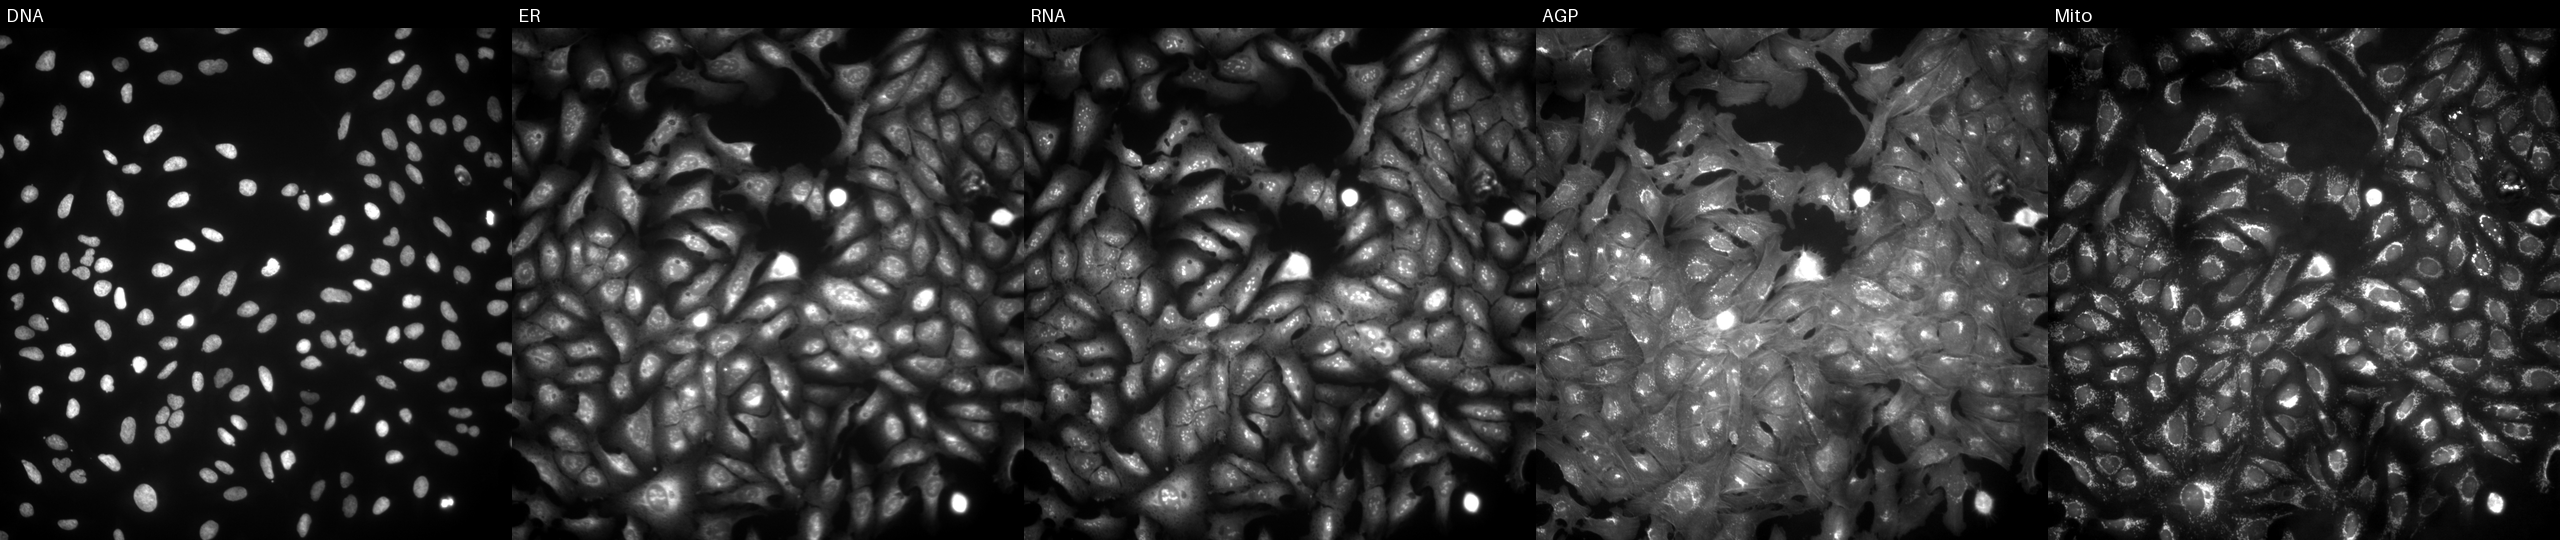
U2OS cells, Cell Painting assay, with PRPH overexpressed (ORF) (JUMP id JCP2022_906348). From left to right: Hoechst 33342, concanavalin A, SYTO 14, phalloidin and WGA, MitoTracker. Each panel is percentile-stretched 16-bit fluorescence.